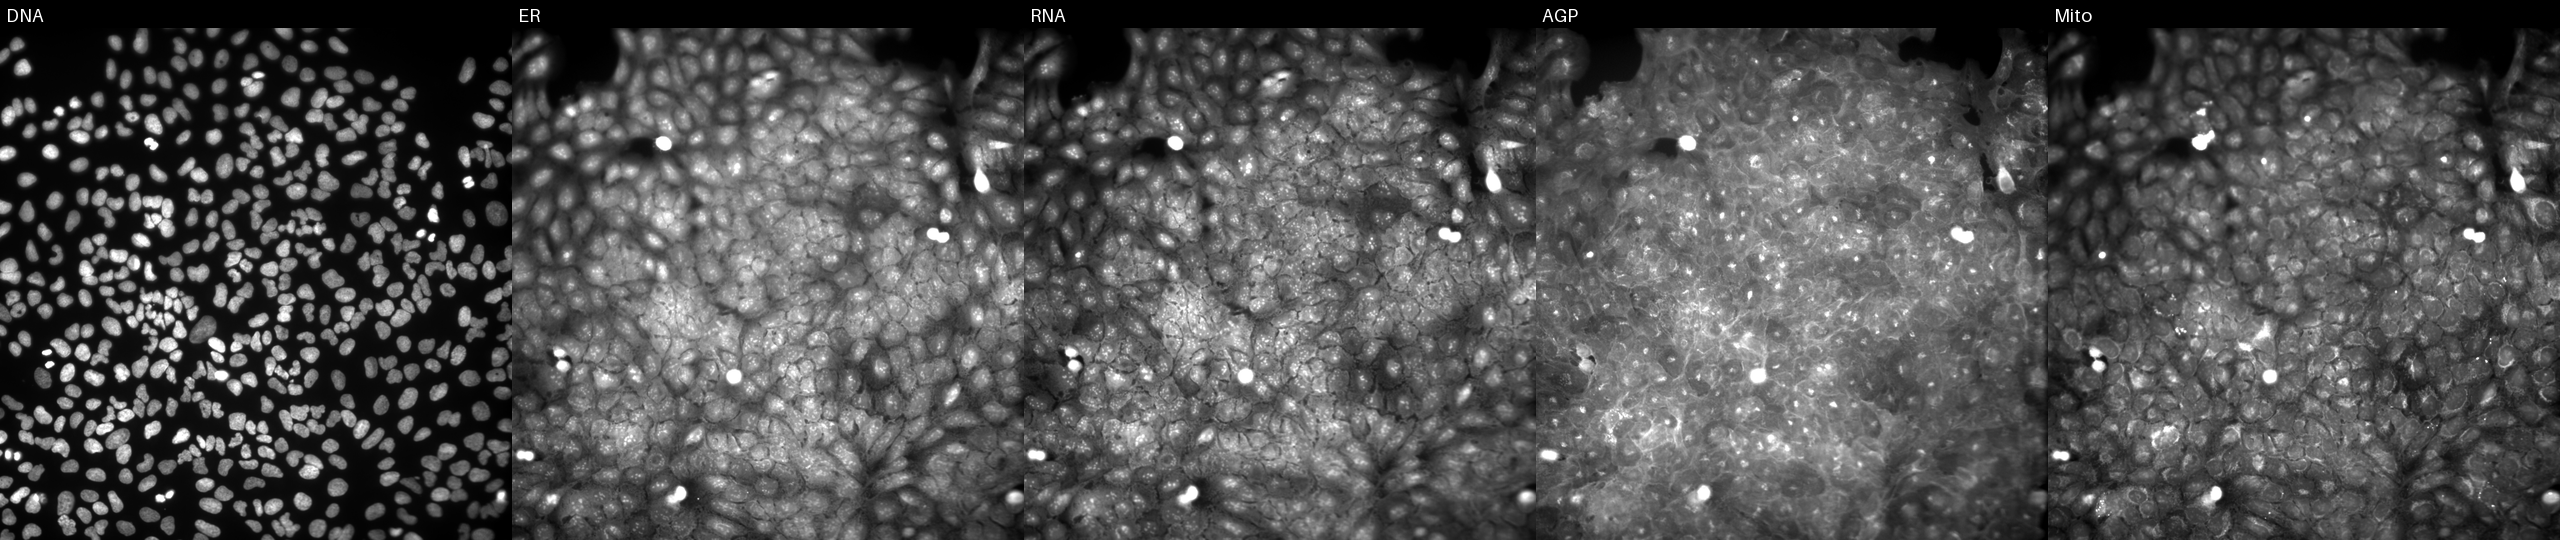
From left to right: DNA (nuclei); ER (endoplasmic reticulum); RNA (nucleoli and cytoplasmic RNA); AGP (actin cytoskeleton, Golgi, and plasma membrane); Mito (mitochondria). U2OS osteosarcoma cells exposed to a small-molecule compound (InChIKey NUYKMJOBLOJJPX-UHFFFAOYSA-N) [SMILES: CCOC(=O)c1sc2nc3n(c(=O)c2c1C)CCC3] (JUMP id JCP2022_061532). Cell Painting assay, JUMP-CP dataset.